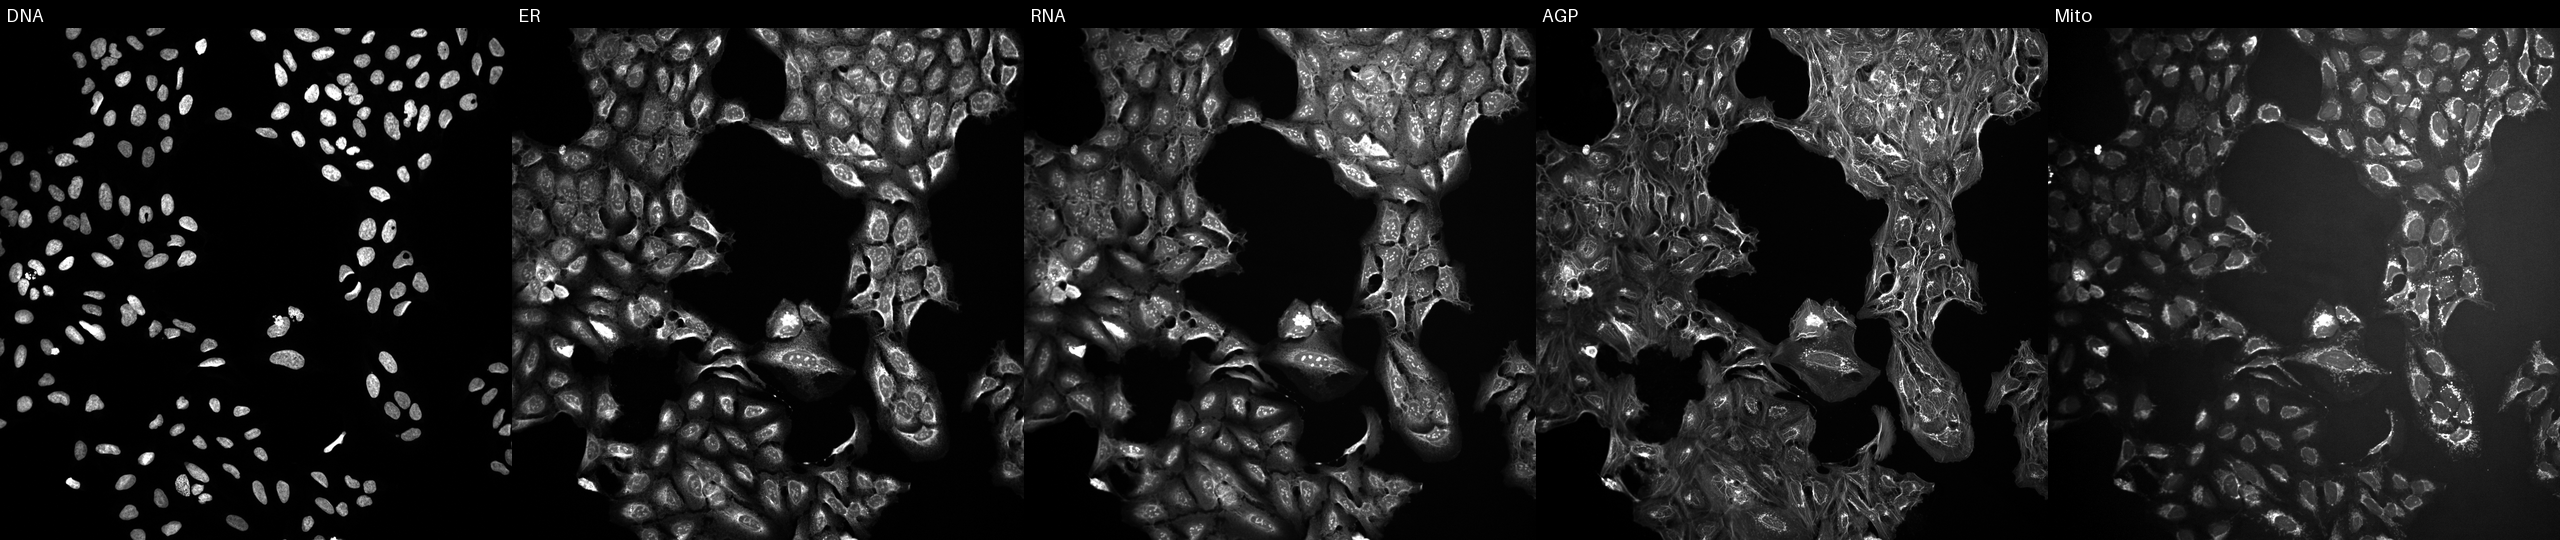
JUMP Cell Painting — COMPOUND plate. U2OS cells exposed to DMSO alone as a negative control. Panels show, left to right, Hoechst 33342, concanavalin A, SYTO 14, phalloidin and WGA, MitoTracker. Source 10, plate Dest210531-152324, well L23.